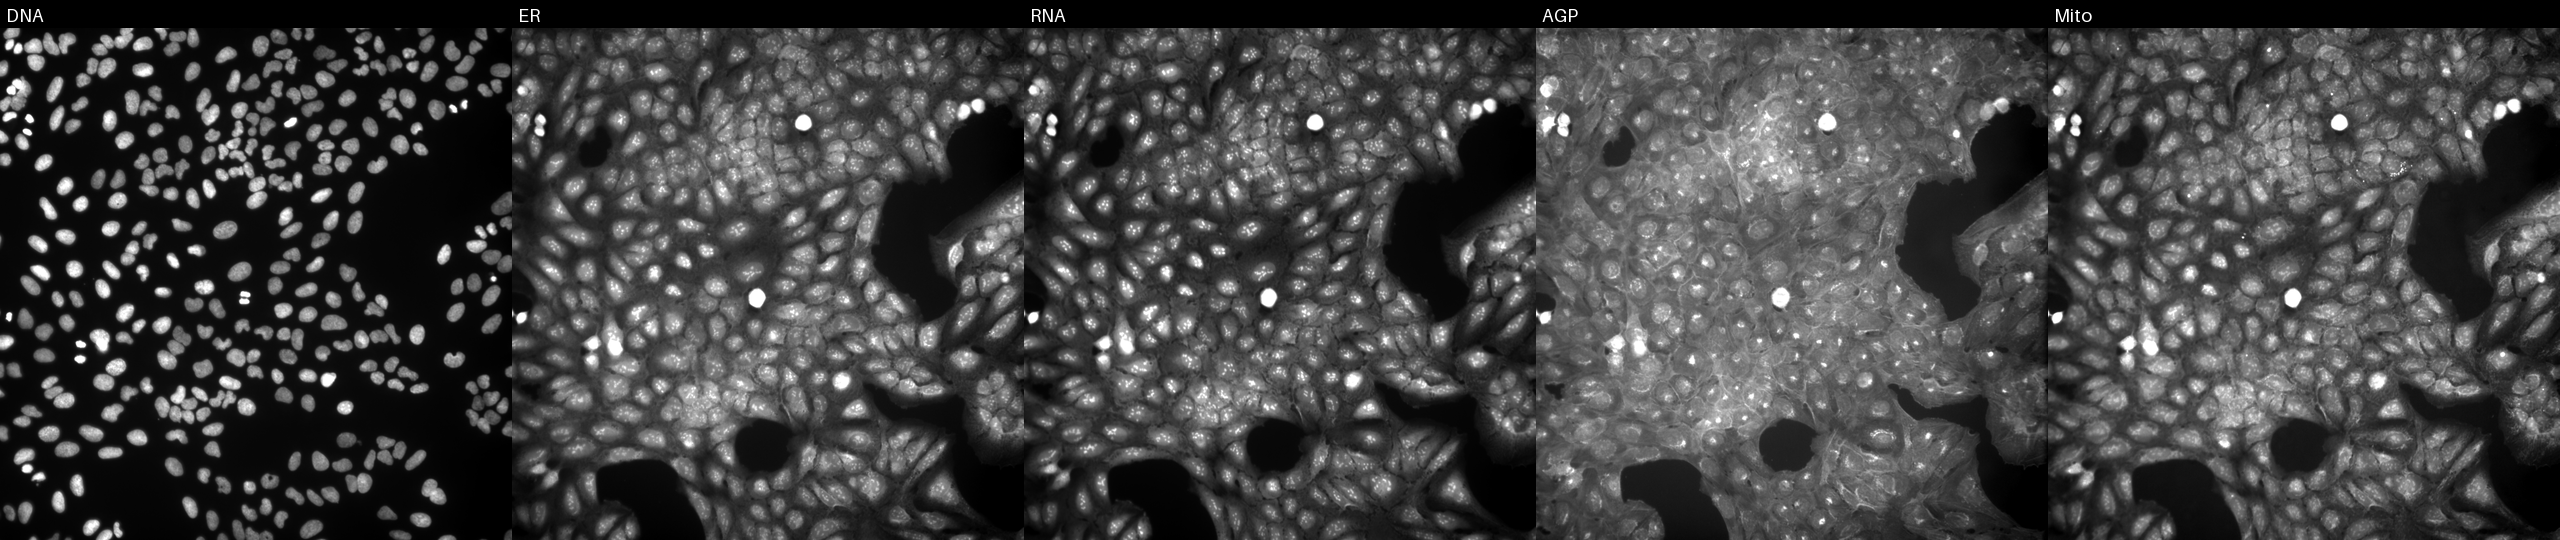
Channels (left→right): DNA (nuclei); ER (endoplasmic reticulum); RNA (nucleoli and cytoplasmic RNA); AGP (actin cytoskeleton, Golgi, and plasma membrane); Mito (mitochondria). U2OS osteosarcoma cells perturbed with a small-molecule compound (InChIKey MZYCUVCDGLERQF-UHFFFAOYSA-N) [SMILES: COc1ccc(C2CC(c3ccccc3)=NN2C(=O)CCC(=O)O)cc1]. Cell Painting assay, JUMP-CP dataset.